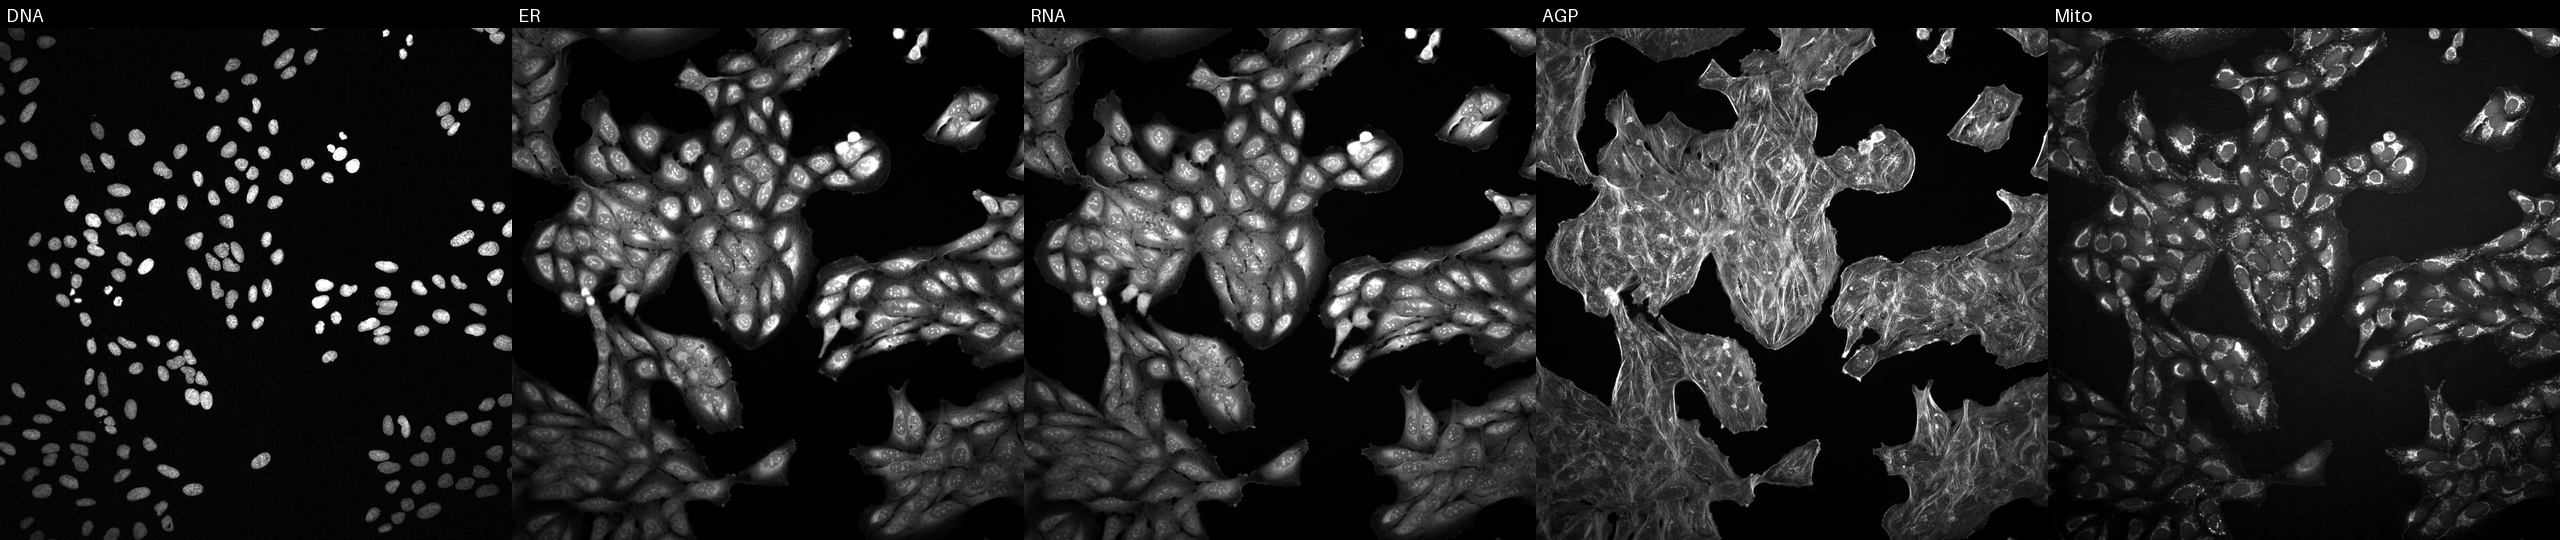
This image strip shows the five Cell Painting channels for a single field of U2OS cells perturbed with a small-molecule compound (InChIKey UAYADWKLMXWCIX-UHFFFAOYSA-N). From left to right: DNA, ER, RNA, AGP, and Mito.